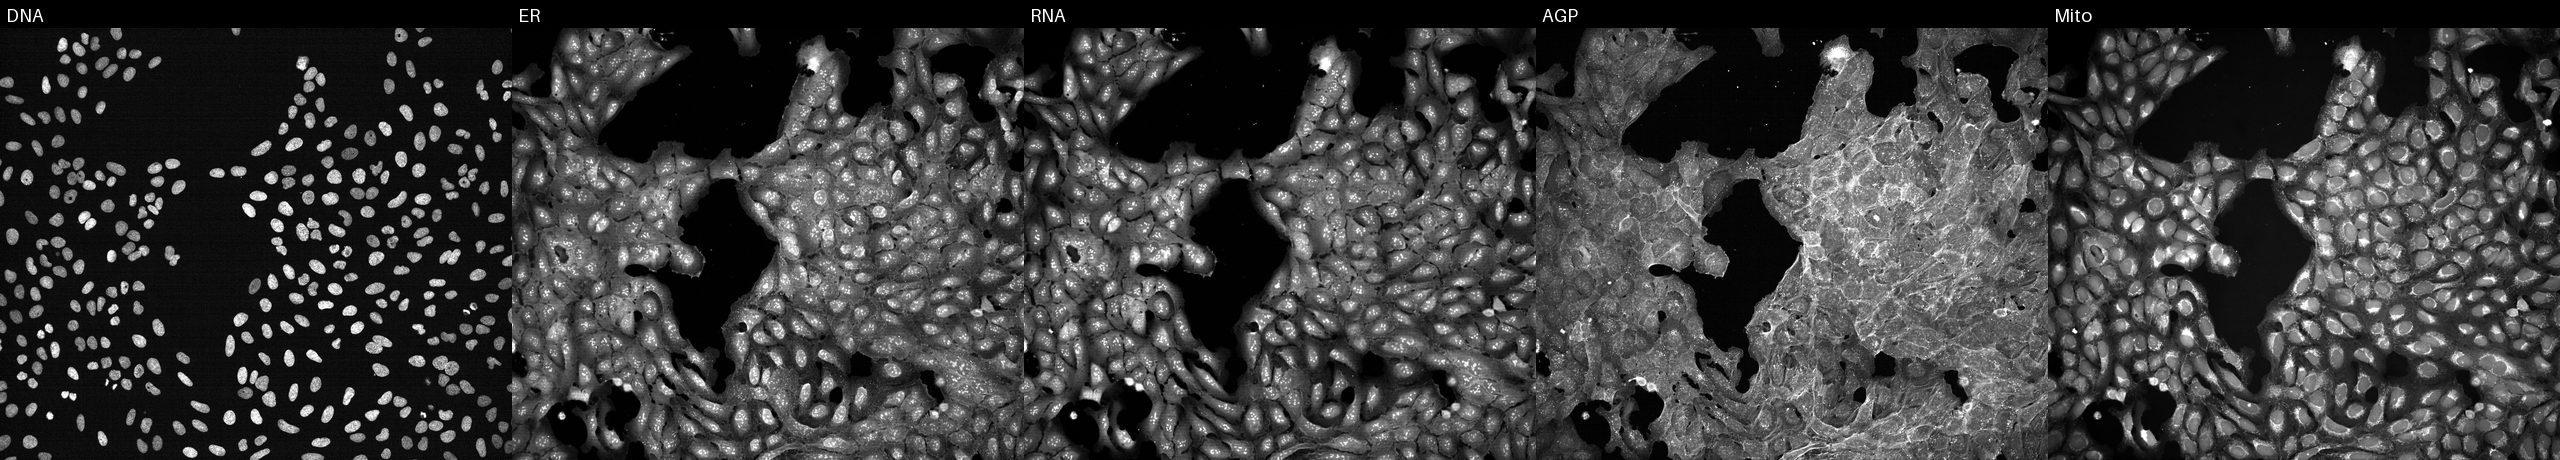
JUMP Cell Painting — TARGET2 plate. U2OS cells exposed to a small-molecule compound (InChIKey JFUIMTGOQCQTPF-UHFFFAOYSA-N) (JUMP id JCP2022_039503). Channels (left→right): Hoechst 33342, concanavalin A, SYTO 14, phalloidin and WGA, MitoTracker.